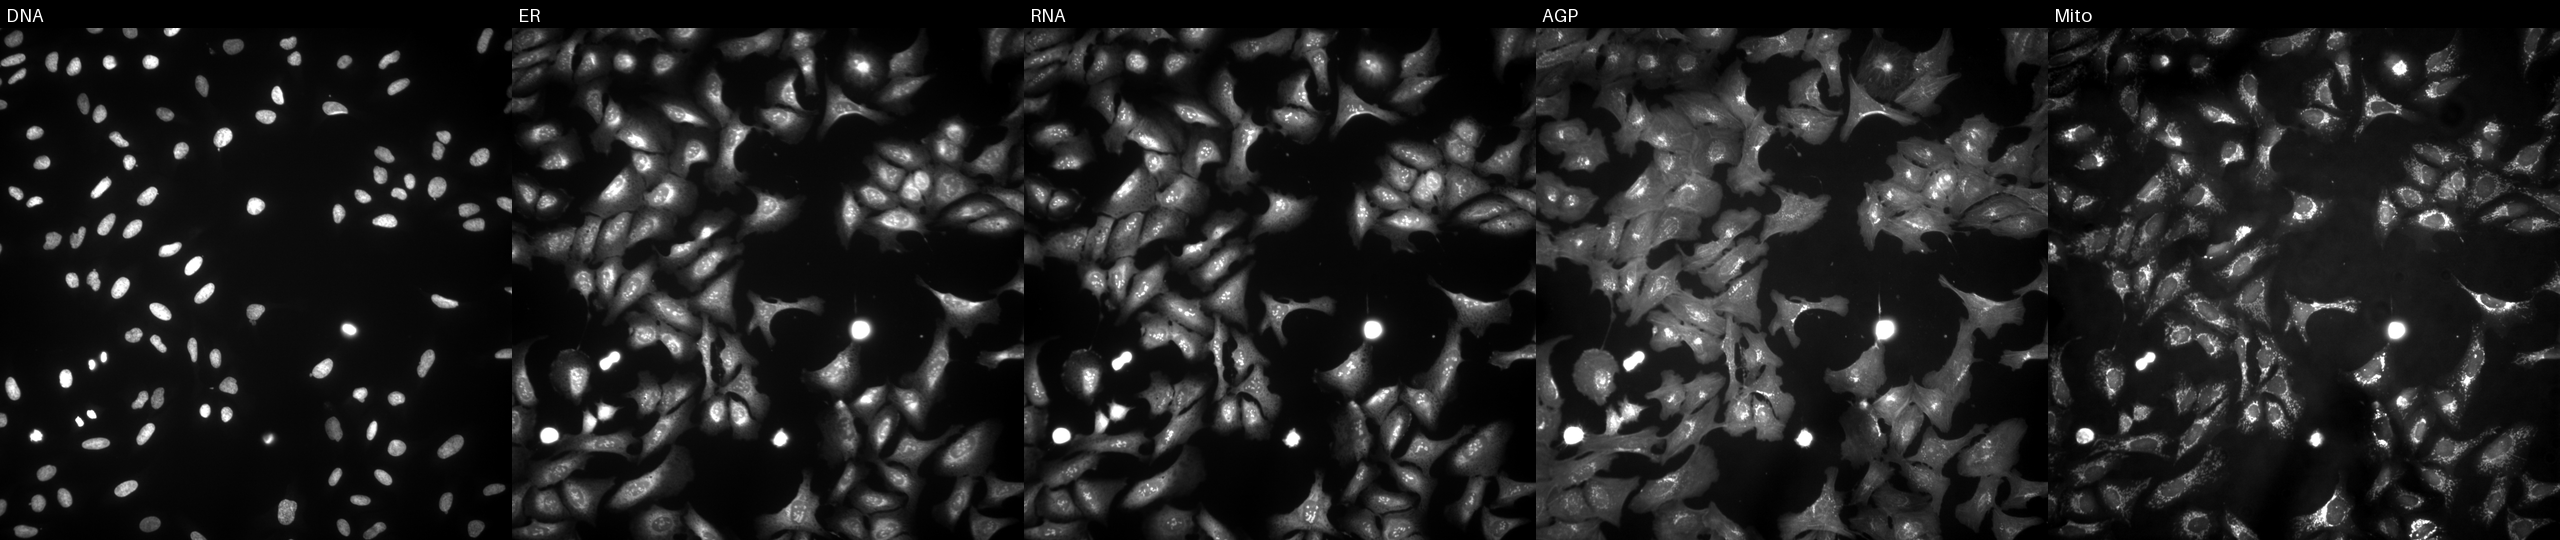
This image strip shows the five Cell Painting channels for a single field of U2OS cells overexpressing TRMT61B via ORF transduction. Panels show, left to right, DNA, ER, RNA, AGP, and Mito.